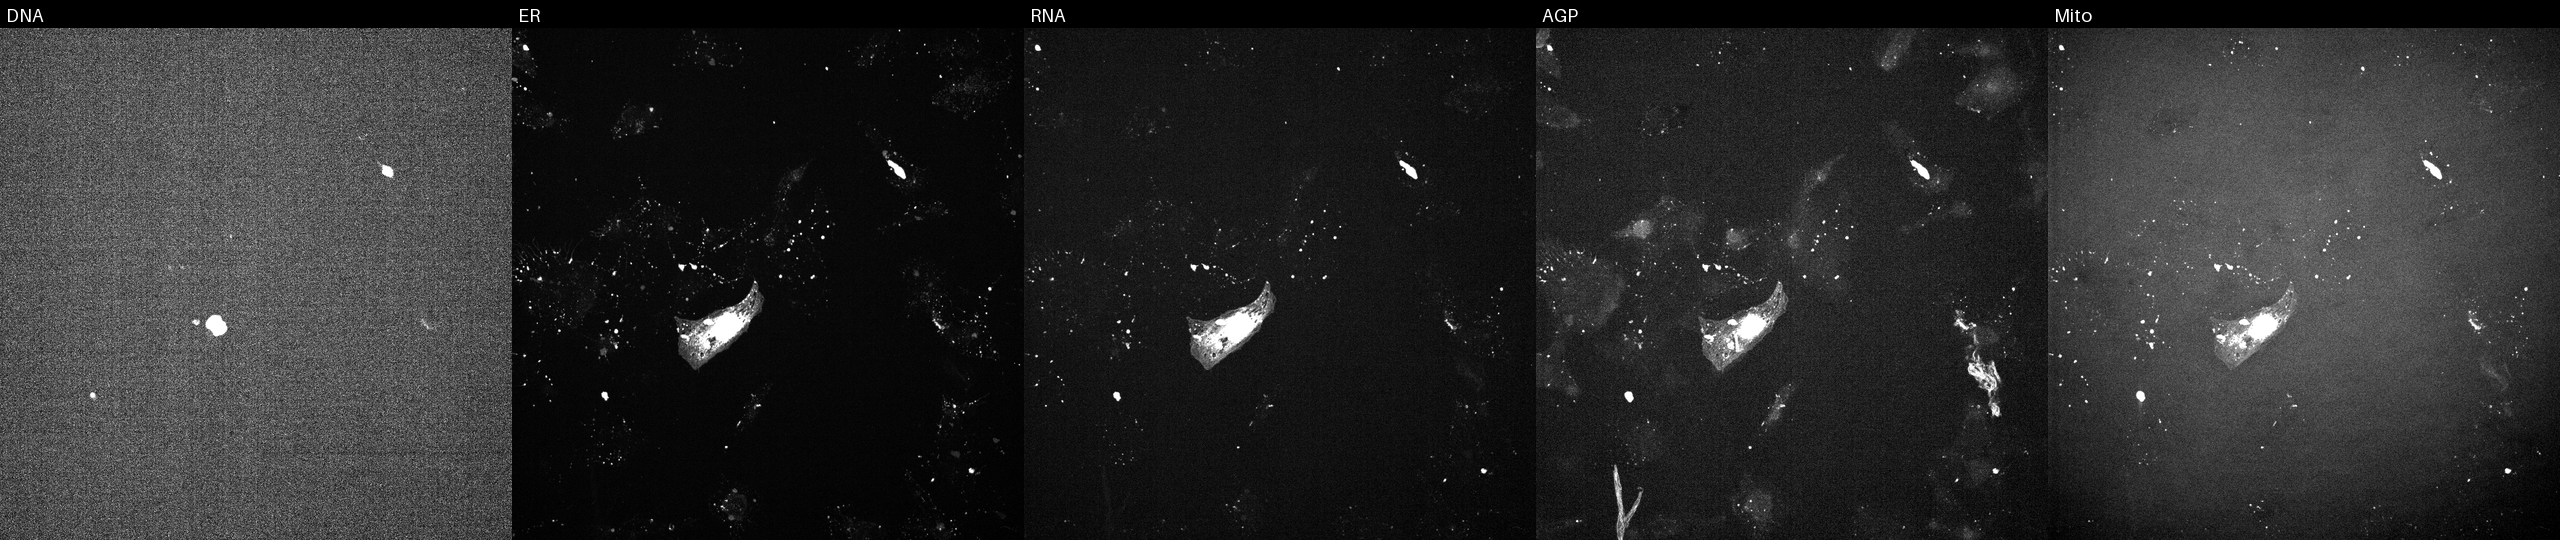
High-content fluorescence microscopy (Cell Painting). Cell line: U2OS. Perturbation: perturbed with a small-molecule compound (InChIKey PBCZSGKMGDDXIJ-UHFFFAOYSA-N). Channels (left→right): Hoechst 33342, concanavalin A, SYTO 14, phalloidin and WGA, MitoTracker. Source 6, plate 110000293081, well G12.